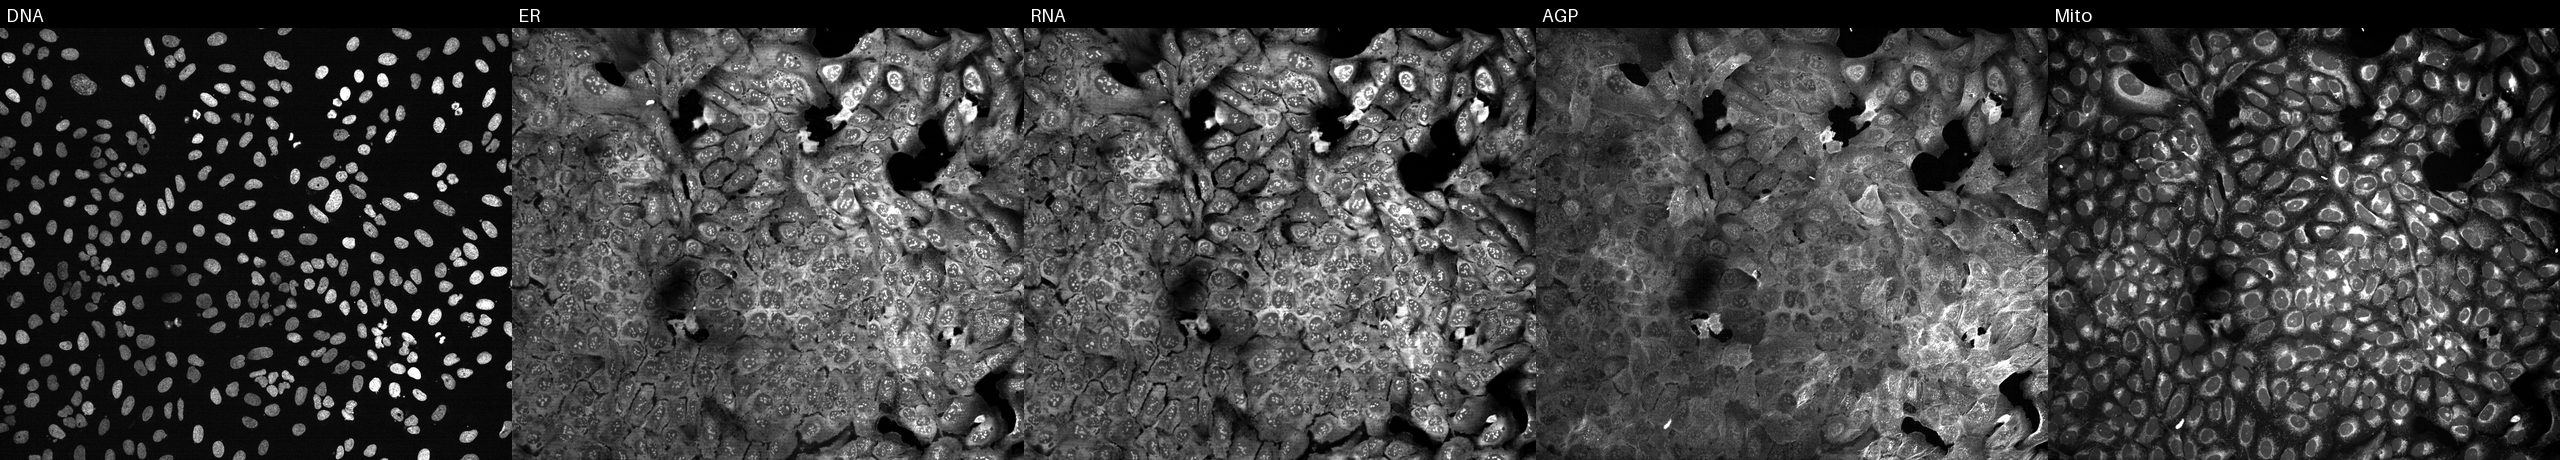
JUMP Cell Painting — CRISPR plate. U2OS cells following CRISPR knockout of ARG1. The five panels, left to right, show DNA (nuclei); ER (endoplasmic reticulum); RNA (nucleoli and cytoplasmic RNA); AGP (actin cytoskeleton, Golgi, and plasma membrane); Mito (mitochondria).